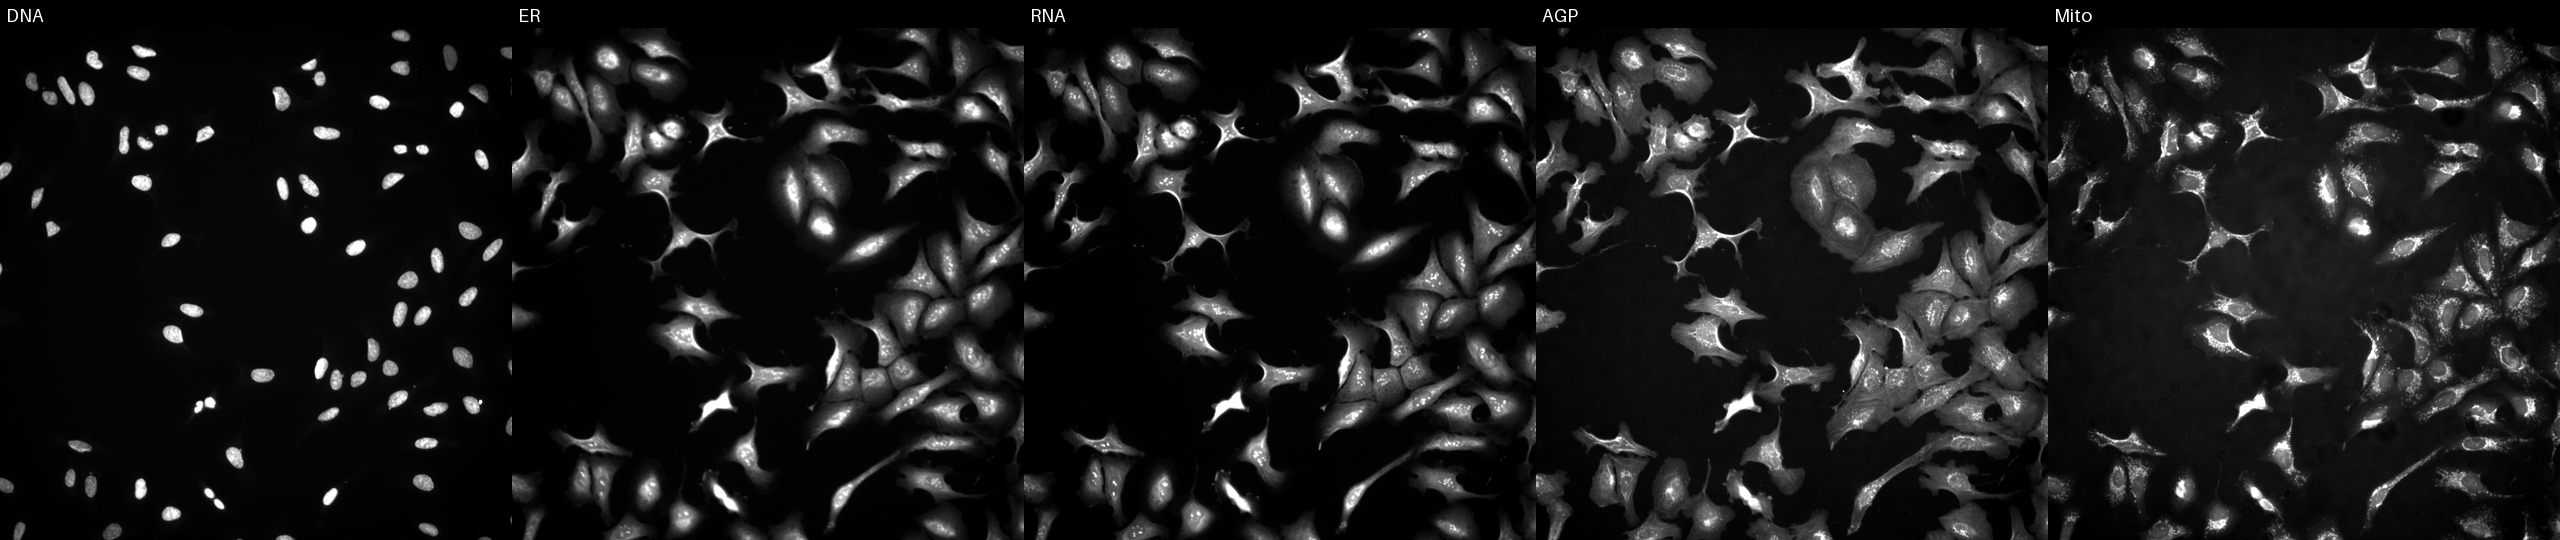
U2OS cells, Cell Painting assay, overexpressing R3HDM1 via ORF transduction (JUMP id JCP2022_913147). Panels show, left to right, DNA, ER, RNA, AGP, and Mito. Each panel is percentile-stretched 16-bit fluorescence. Source 4, plate BR00124787, well M03.